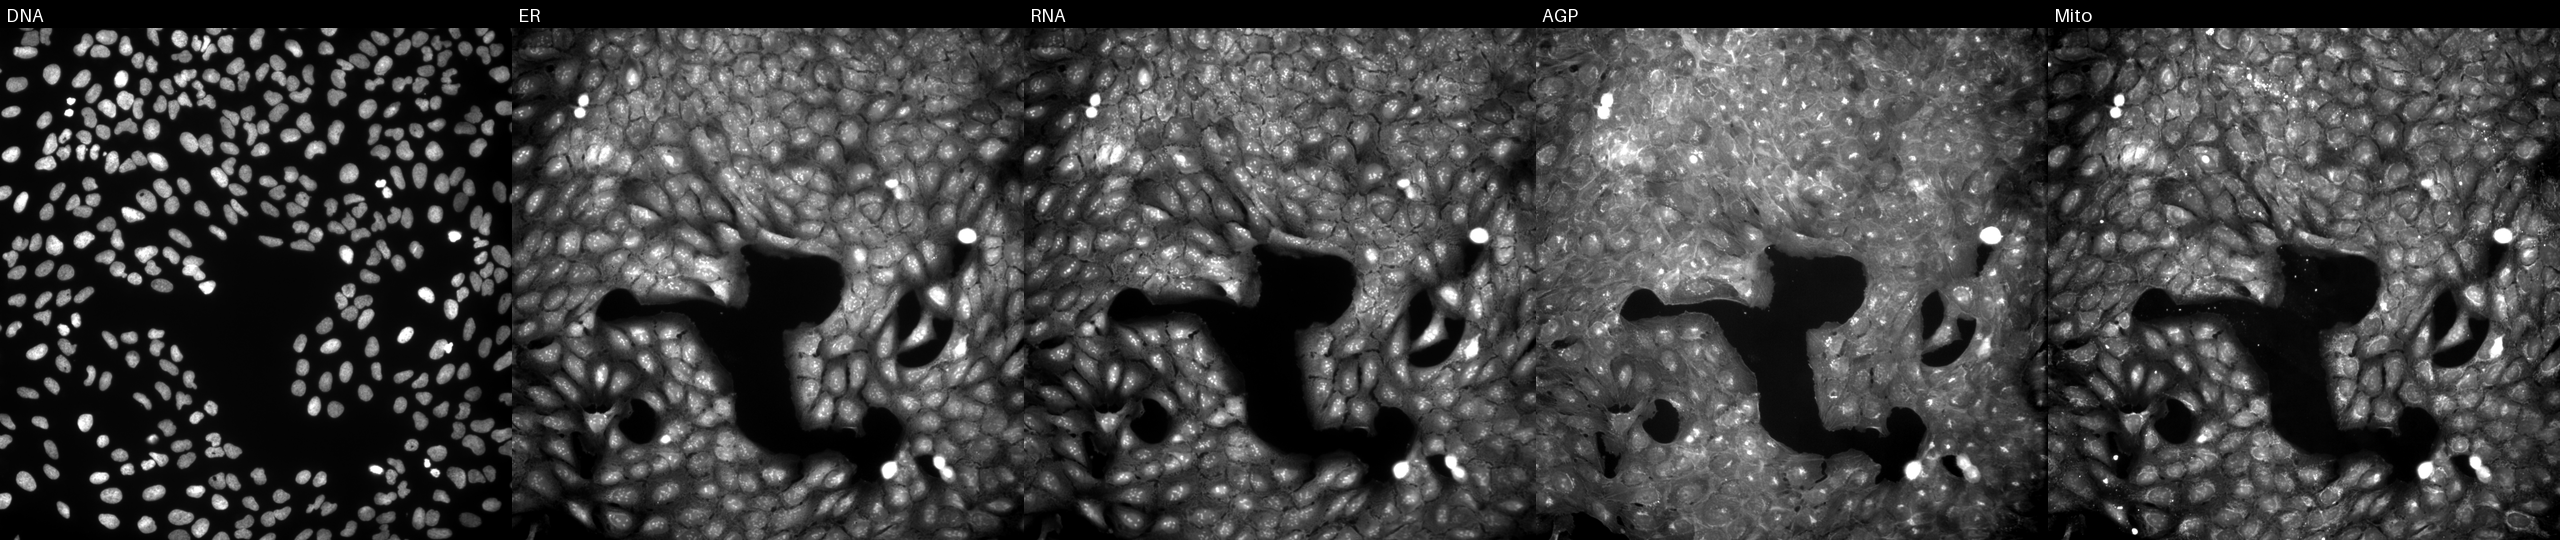
This image strip shows the five Cell Painting channels for a single field of U2OS cells perturbed with a small-molecule compound (InChIKey HTHHGRMOTAFRIH-UHFFFAOYSA-N) [SMILES: CS(=O)(=O)N(Cc1ccc(C(=O)NN=C2CCCC2)cc1)c1ccccc1] (JUMP id JCP2022_032441). Panels show, left to right, DNA, ER, RNA, AGP, and Mito.